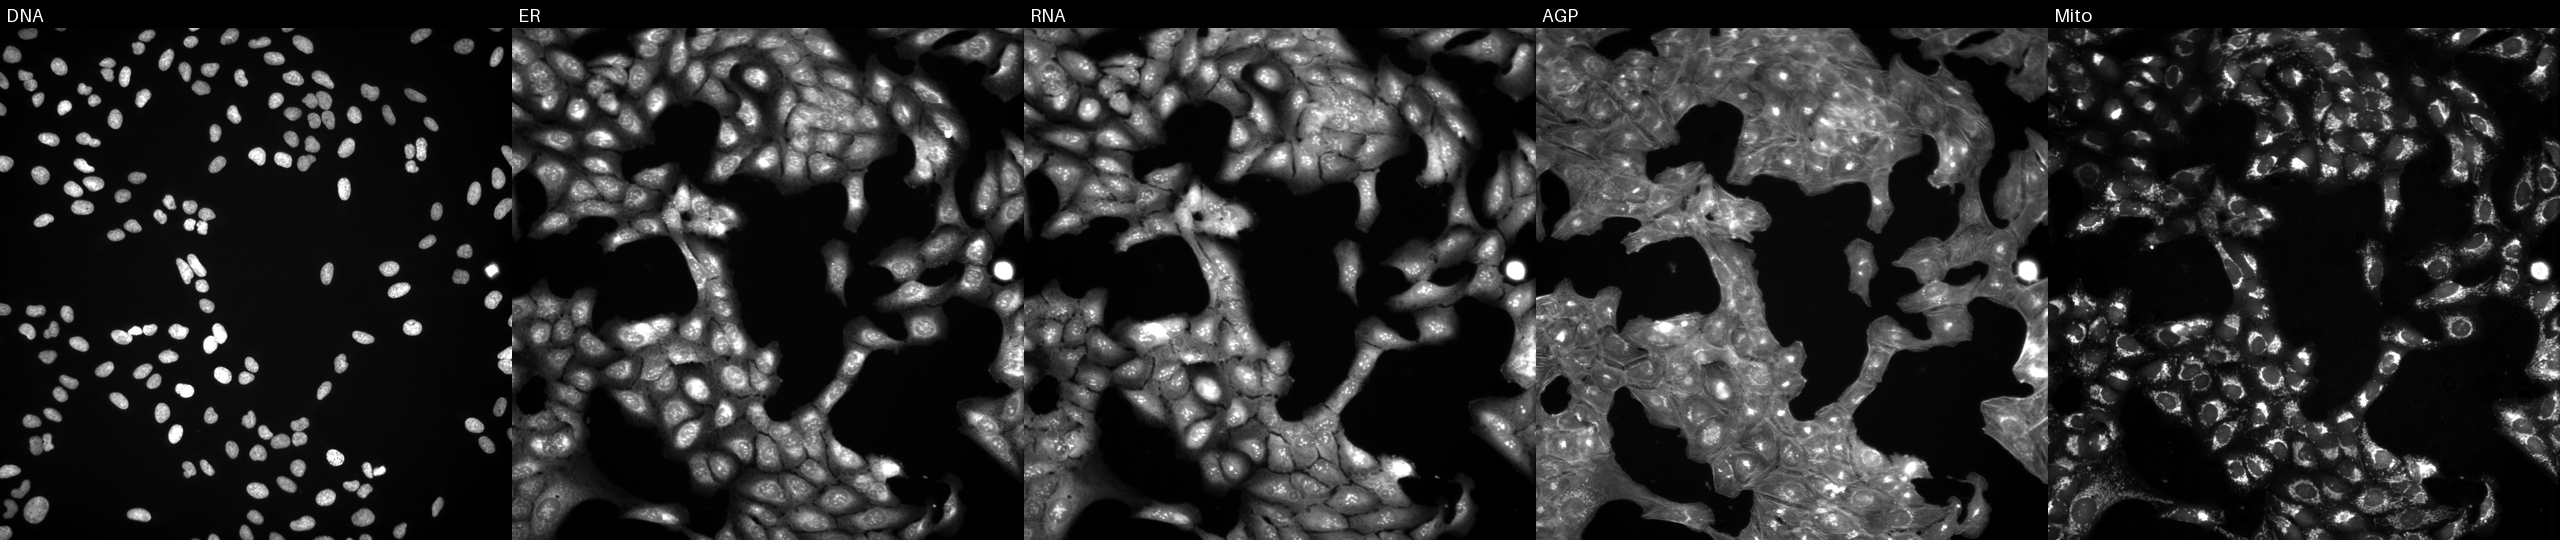
The five panels, left to right, show DNA (nuclei); ER (endoplasmic reticulum); RNA (nucleoli and cytoplasmic RNA); AGP (actin cytoskeleton, Golgi, and plasma membrane); Mito (mitochondria). U2OS osteosarcoma cells treated with a small-molecule compound (JUMP id JCP2022_104794). Cell Painting assay, JUMP-CP dataset.